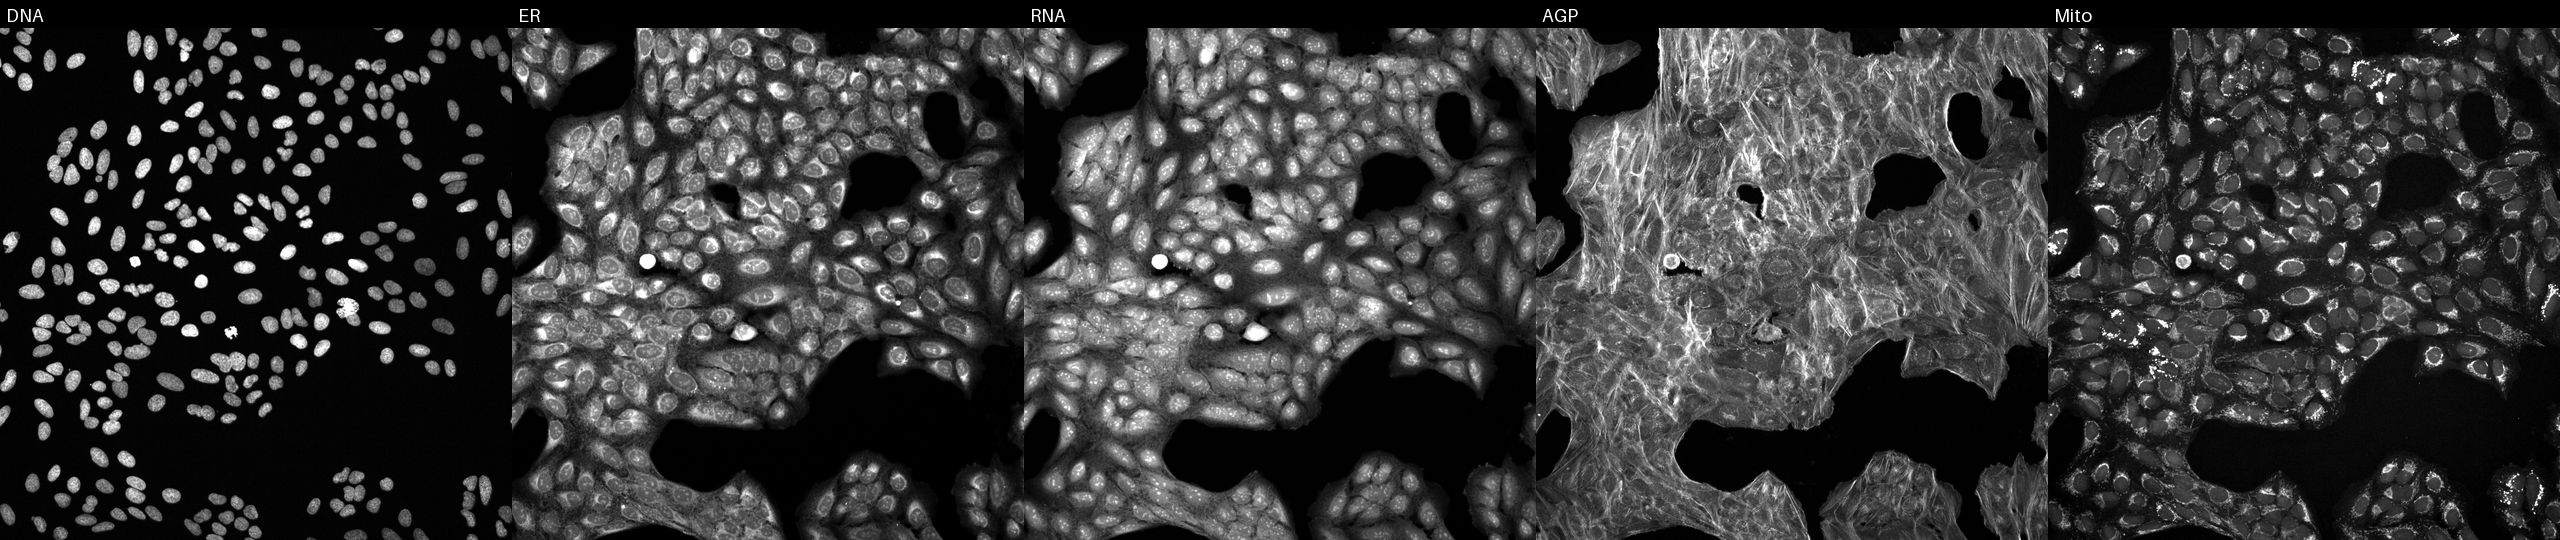
JUMP Cell Painting — COMPOUND plate. U2OS cells treated with a small-molecule compound (InChIKey SWZKALNYIXZBKS-UHFFFAOYSA-N) [SMILES: Cc1cc(NC(=O)c2ccc(F)cc2Cl)sc1C(=O)N1CCc2ccccc21] (JUMP id JCP2022_086137). From left to right: DNA, ER, RNA, AGP, and Mito.